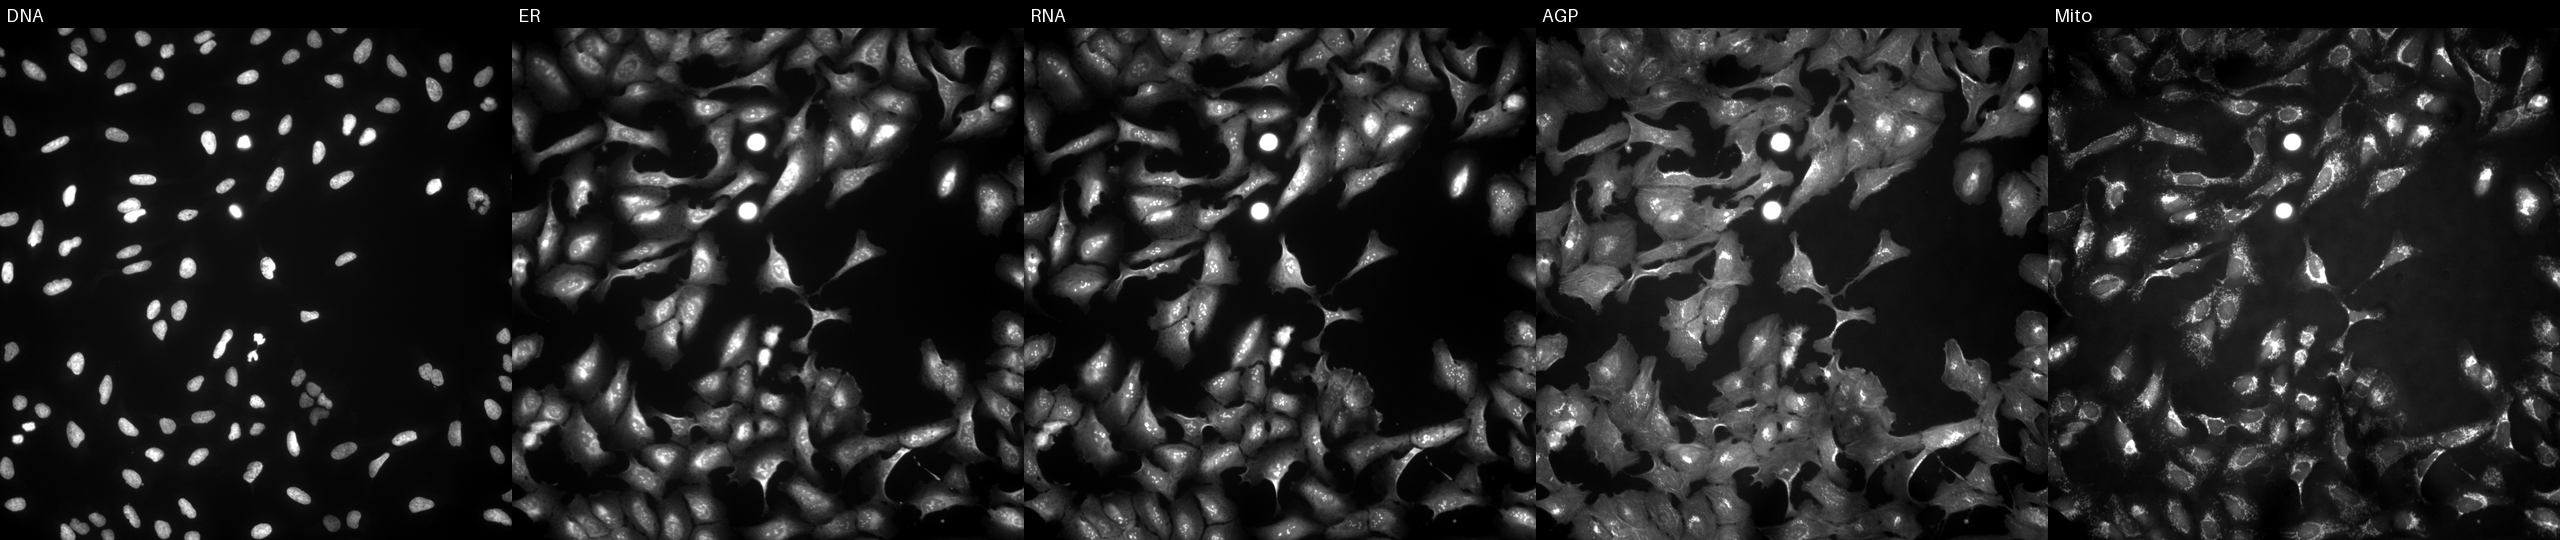
JUMP Cell Painting — ORF plate. U2OS cells transduced with an ORF construct for NKAP. Channels (left→right): DNA (nuclei); ER (endoplasmic reticulum); RNA (nucleoli and cytoplasmic RNA); AGP (actin cytoskeleton, Golgi, and plasma membrane); Mito (mitochondria).